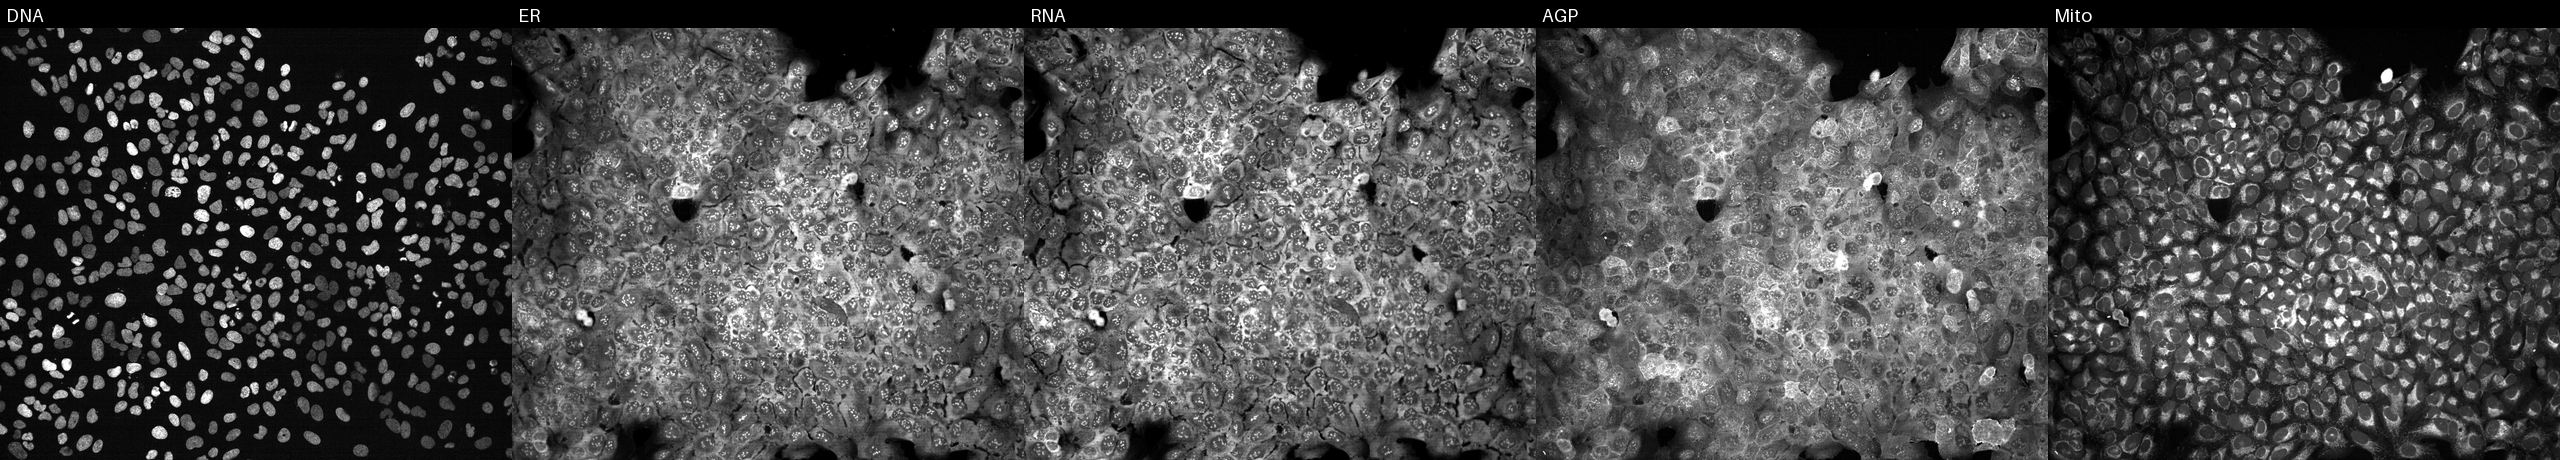
Five-channel Cell Painting image of U2OS cells following CRISPR knockout of SLC33A1. Panels show, left to right, DNA (nuclei); ER (endoplasmic reticulum); RNA (nucleoli and cytoplasmic RNA); AGP (actin cytoskeleton, Golgi, and plasma membrane); Mito (mitochondria). Source 13, plate CP-CC9-R4-04, well G21.